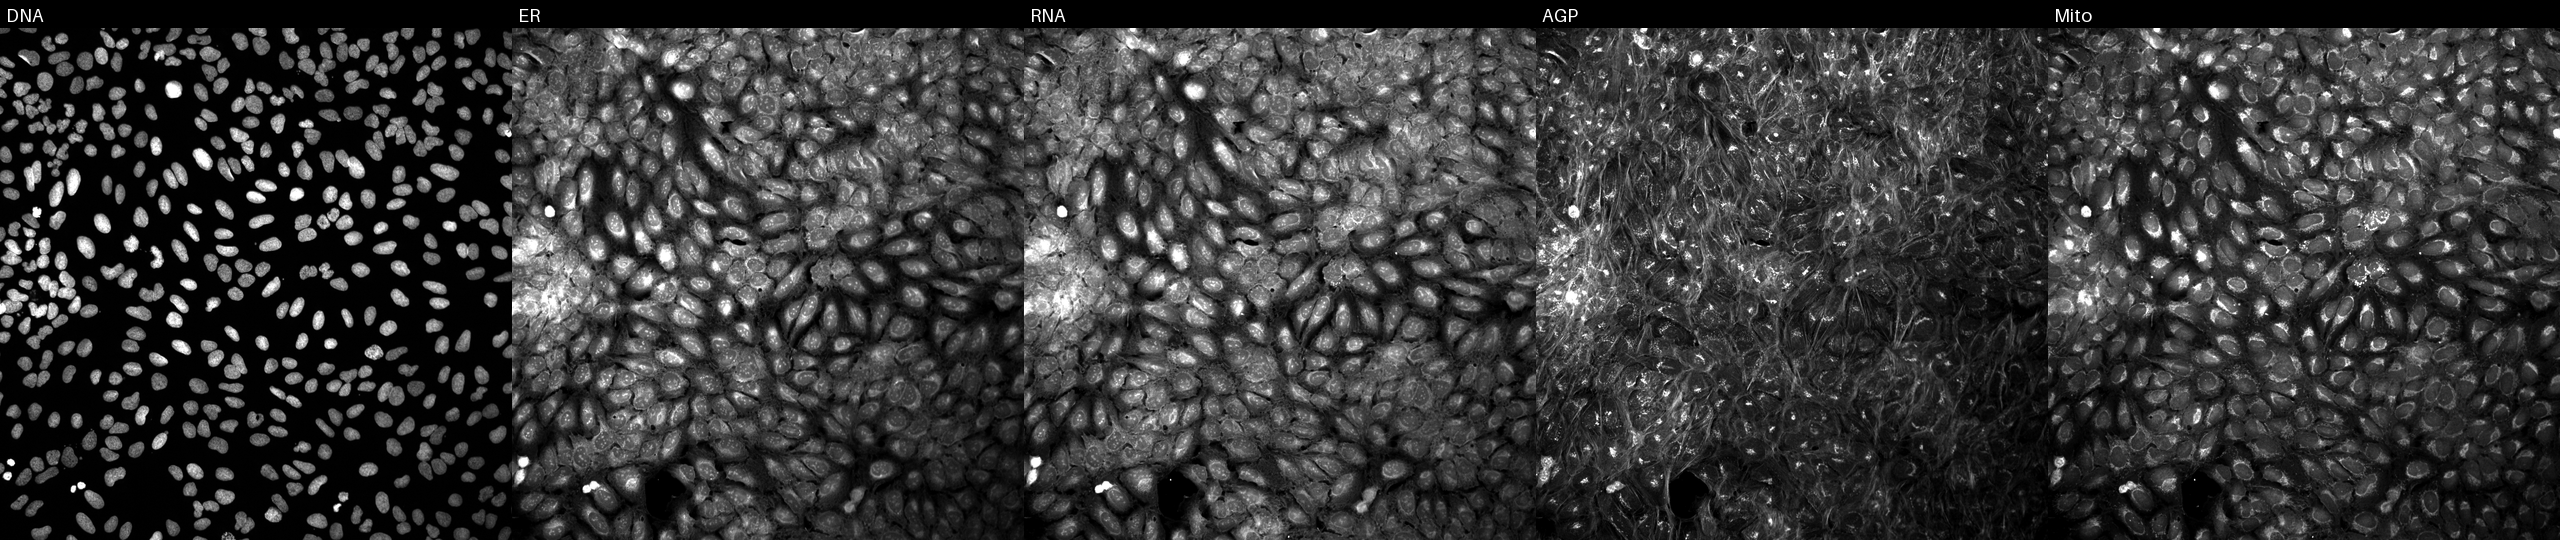
From left to right: Hoechst 33342, concanavalin A, SYTO 14, phalloidin and WGA, MitoTracker. U2OS osteosarcoma cells exposed to DMSO alone as a negative control (JUMP id JCP2022_033924). Cell Painting assay, JUMP-CP dataset.